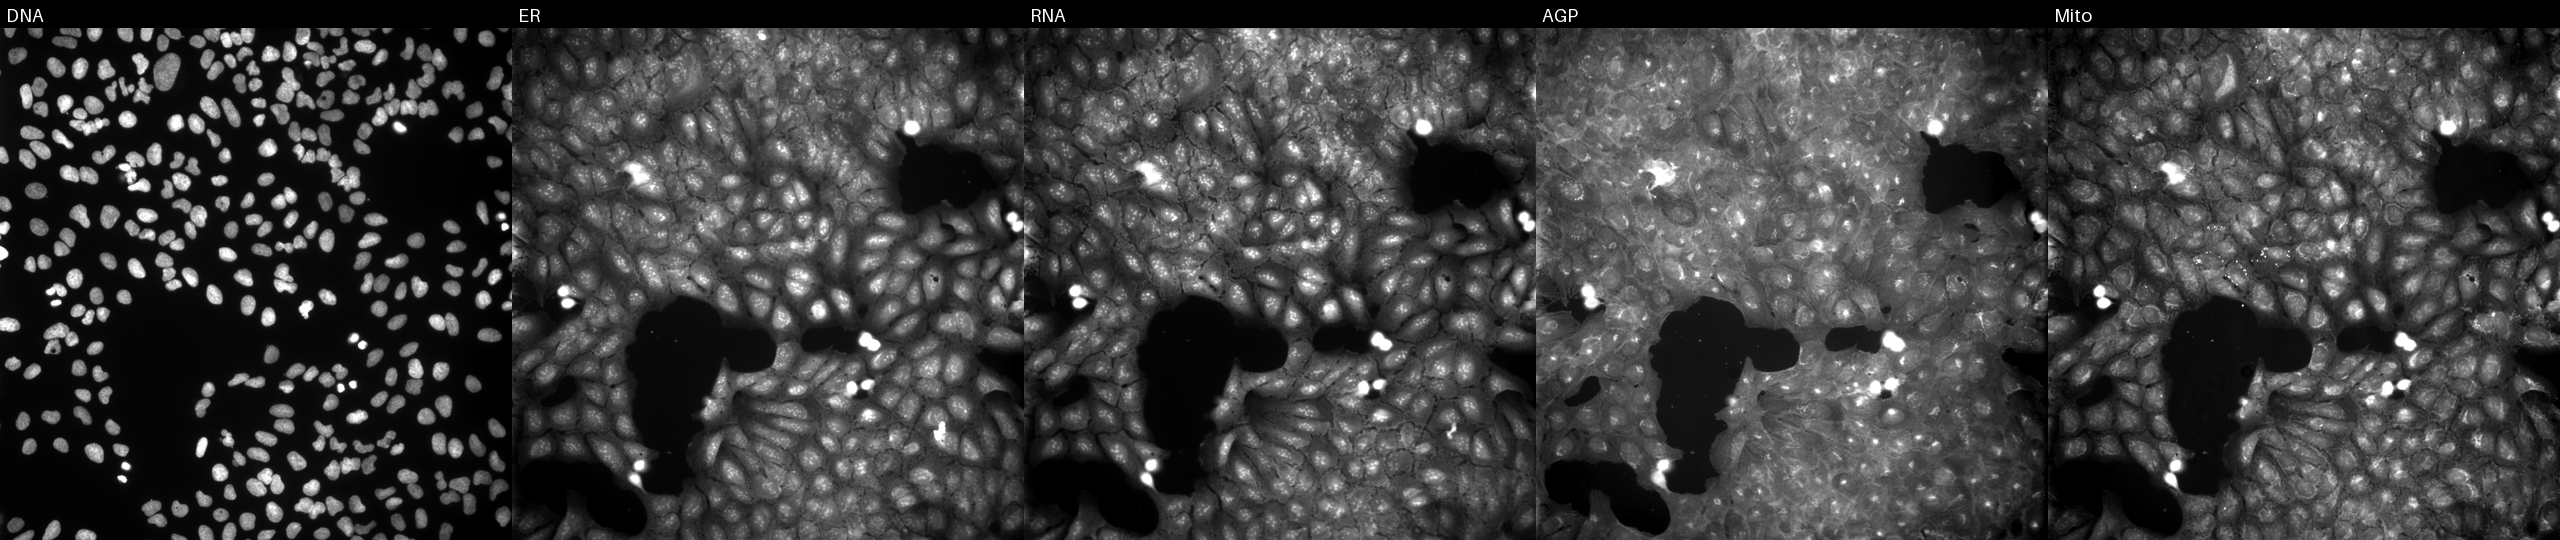
This image strip shows the five Cell Painting channels for a single field of U2OS cells perturbed with a small-molecule compound (InChIKey XPZSUUIUSBIZTE-UHFFFAOYSA-N) [SMILES: O=C(Nc1cc2c(ccc3ccccc32)oc1=O)c1ccccc1]. The five panels, left to right, show Hoechst 33342, concanavalin A, SYTO 14, phalloidin and WGA, MitoTracker. Source 9, plate GR00003381, well N21.